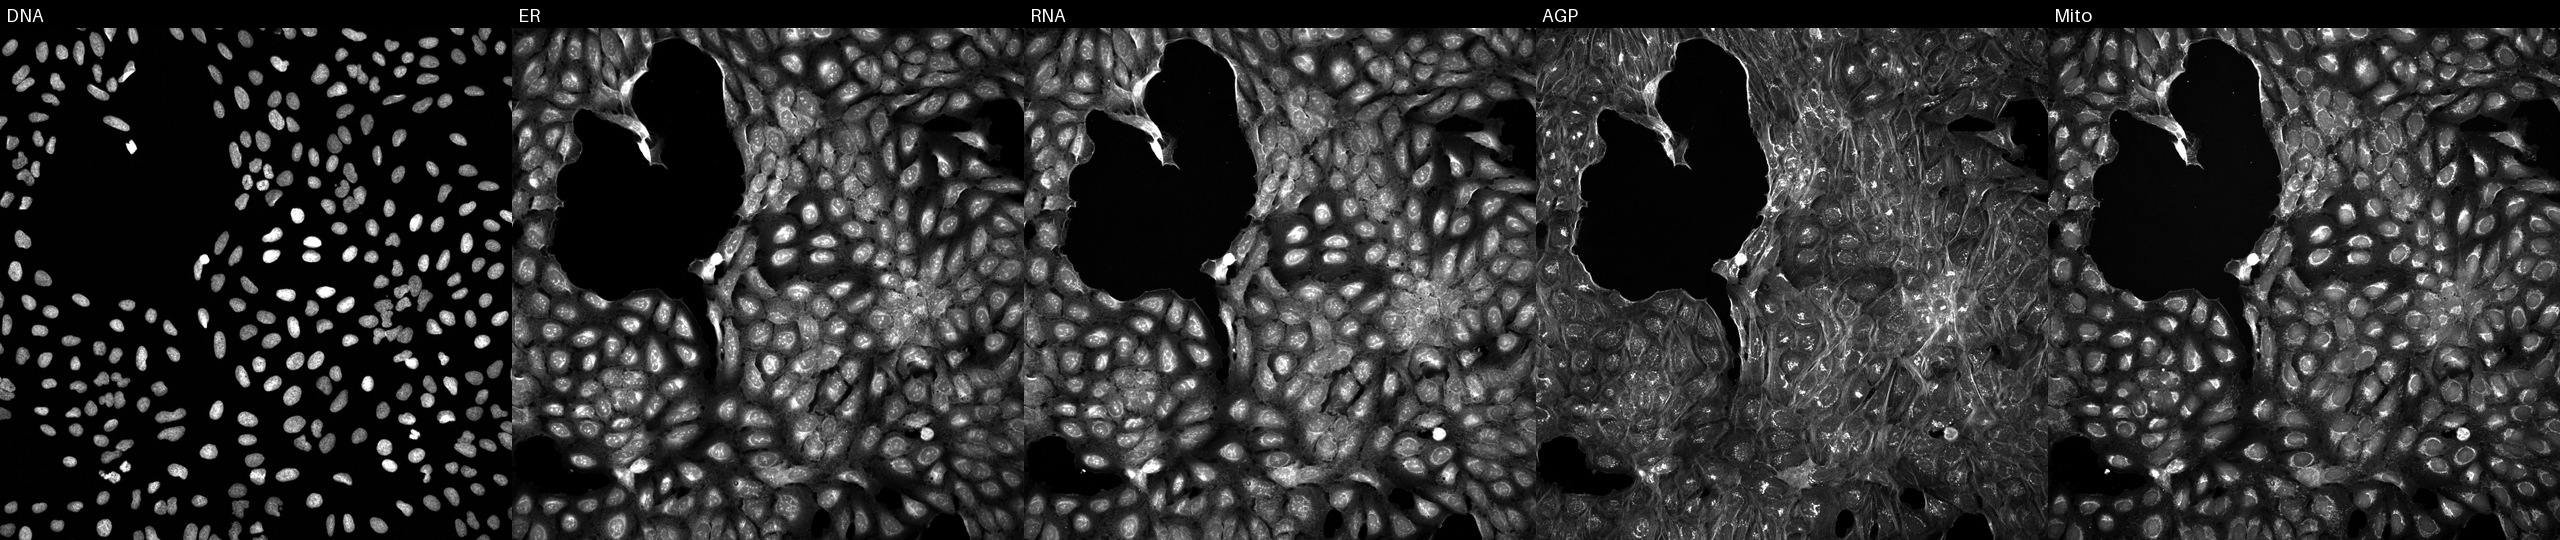
Five-channel Cell Painting image of U2OS cells perturbed with a small-molecule compound. The five panels, left to right, show Hoechst 33342, concanavalin A, SYTO 14, phalloidin and WGA, MitoTracker. Source 5, plate APTJUM106, well G19.